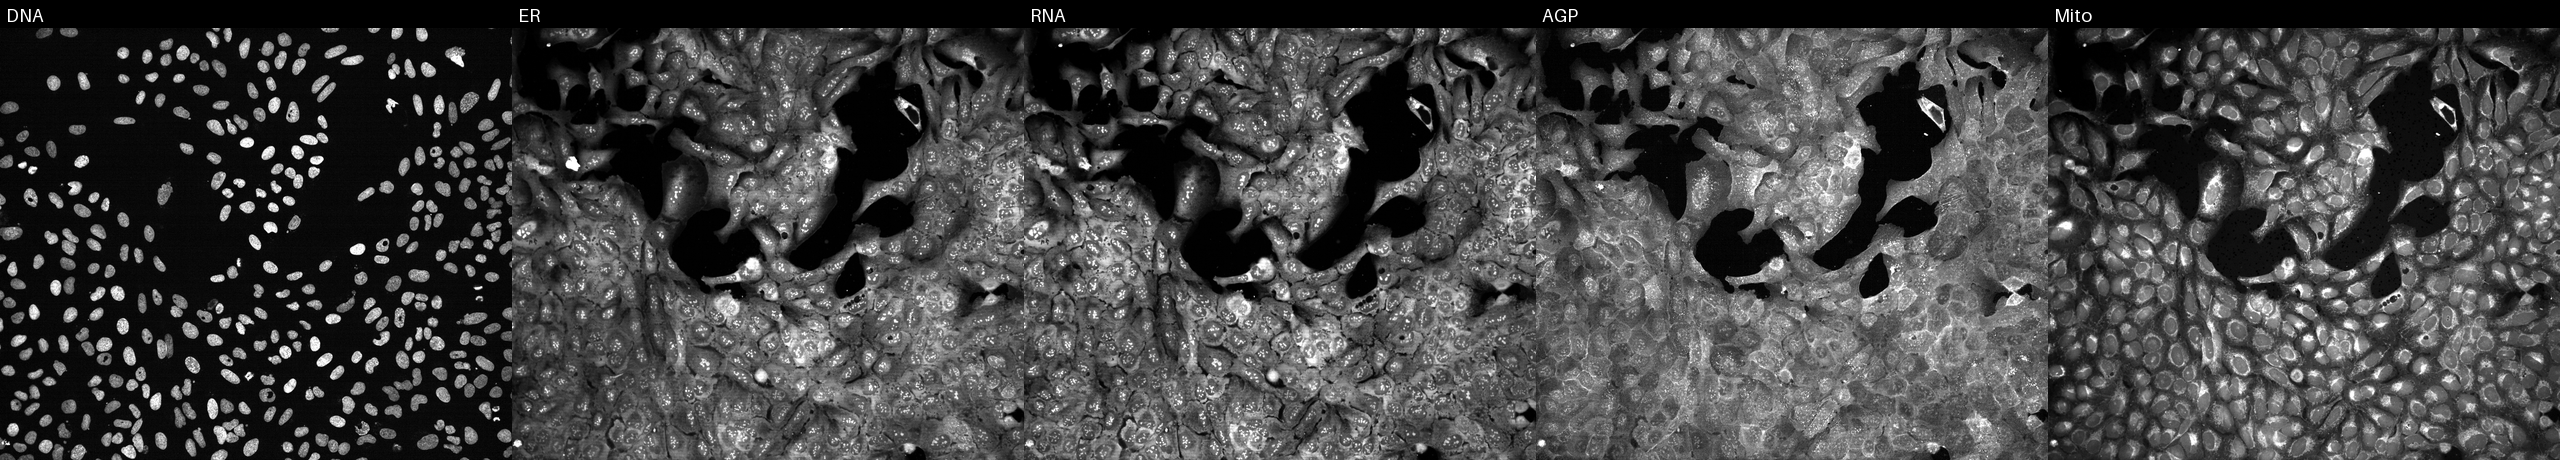
This image strip shows the five Cell Painting channels for a single field of U2OS cells with GCLM knocked out by CRISPR (JUMP id JCP2022_802643). Channels (left→right): Hoechst 33342, concanavalin A, SYTO 14, phalloidin and WGA, MitoTracker. Source 13, plate CP-CC9-R5-01, well H14.